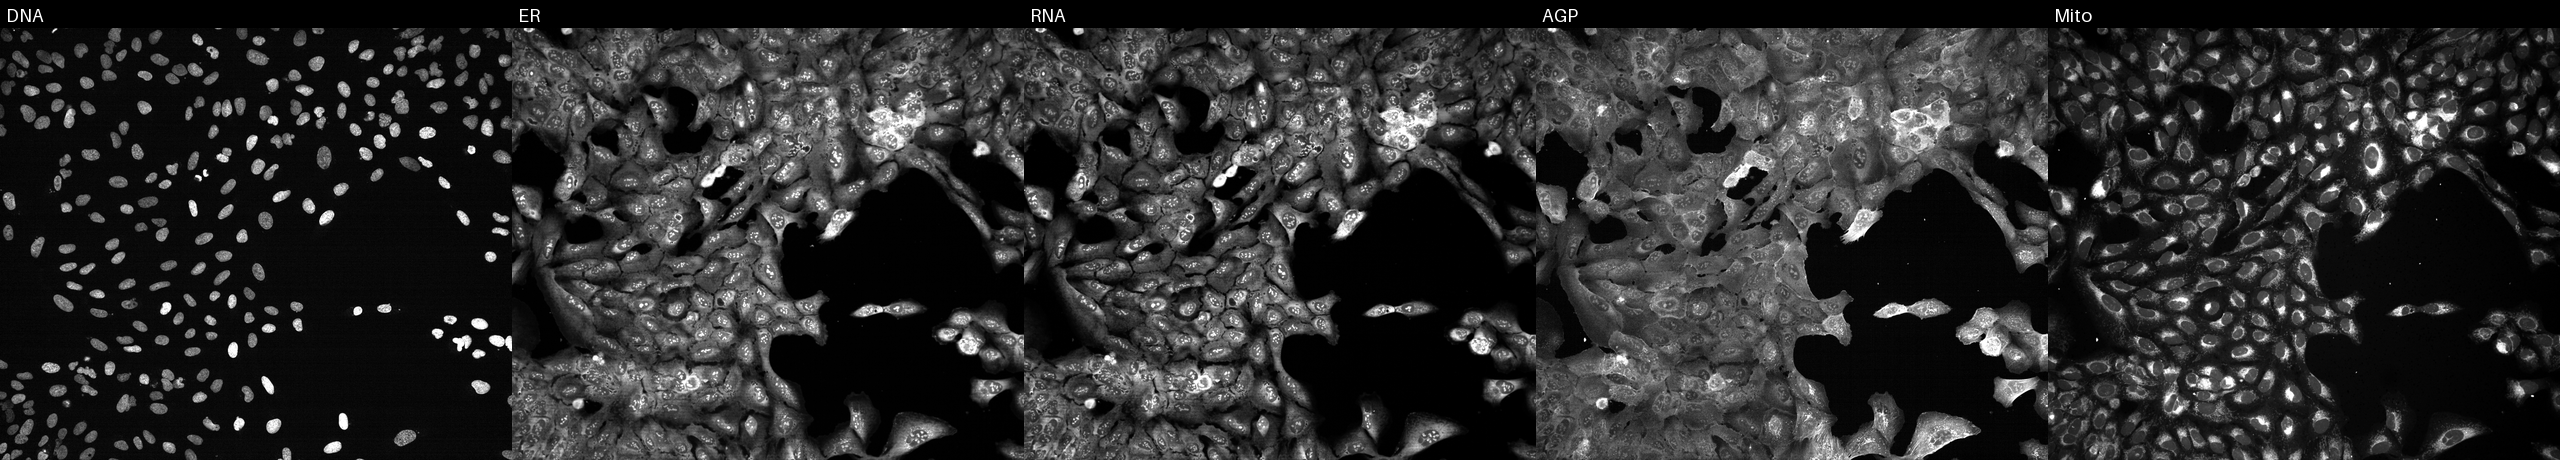
U2OS cells, Cell Painting assay, following CRISPR knockout of ATP4A (JUMP id JCP2022_800718). The five panels, left to right, show DNA (nuclei); ER (endoplasmic reticulum); RNA (nucleoli and cytoplasmic RNA); AGP (actin cytoskeleton, Golgi, and plasma membrane); Mito (mitochondria). Each panel is percentile-stretched 16-bit fluorescence.